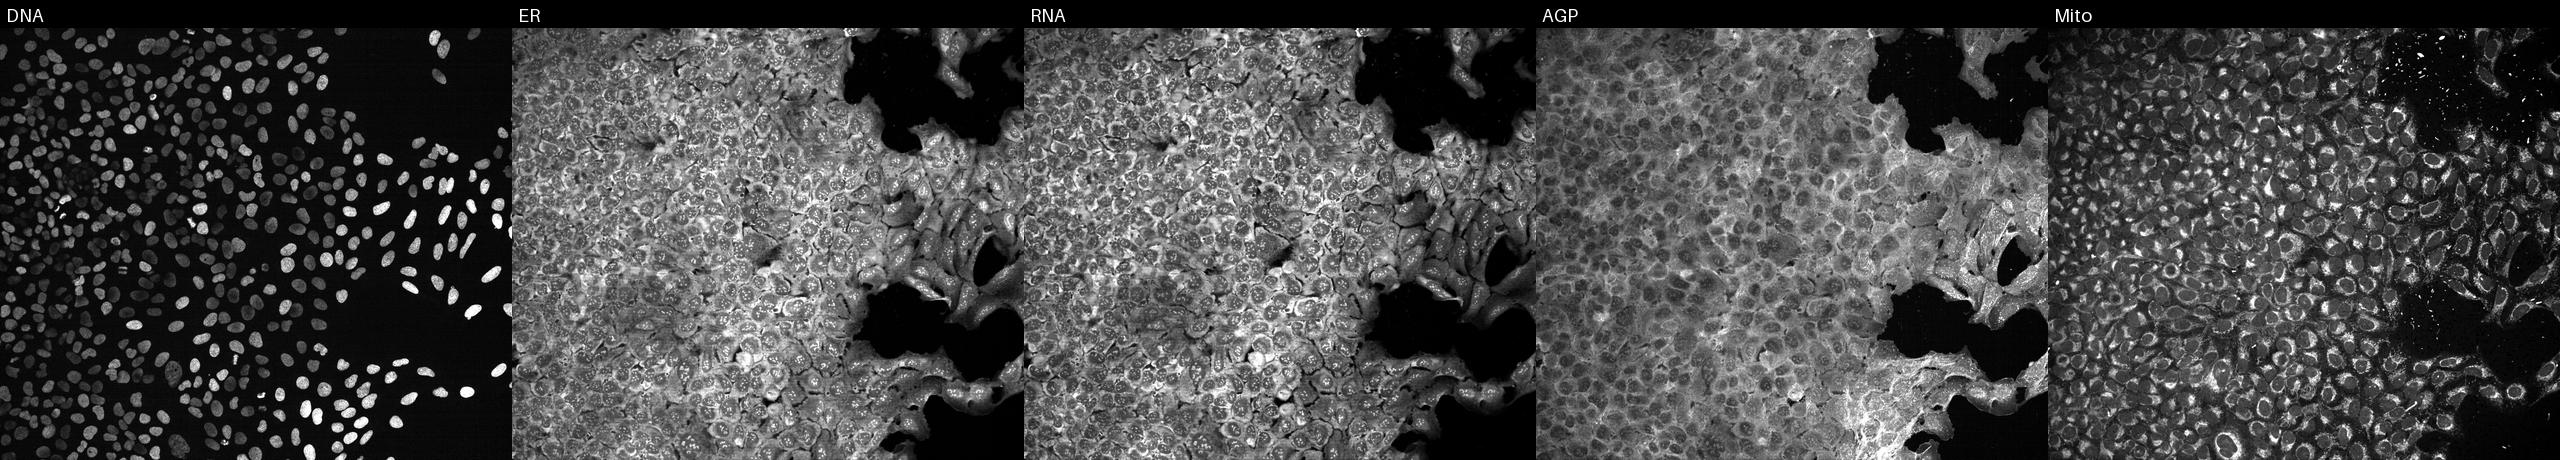
From left to right: DNA, ER, RNA, AGP, and Mito. U2OS osteosarcoma cells treated with dexamethasone (positive-control compound). Cell Painting assay, JUMP-CP dataset.